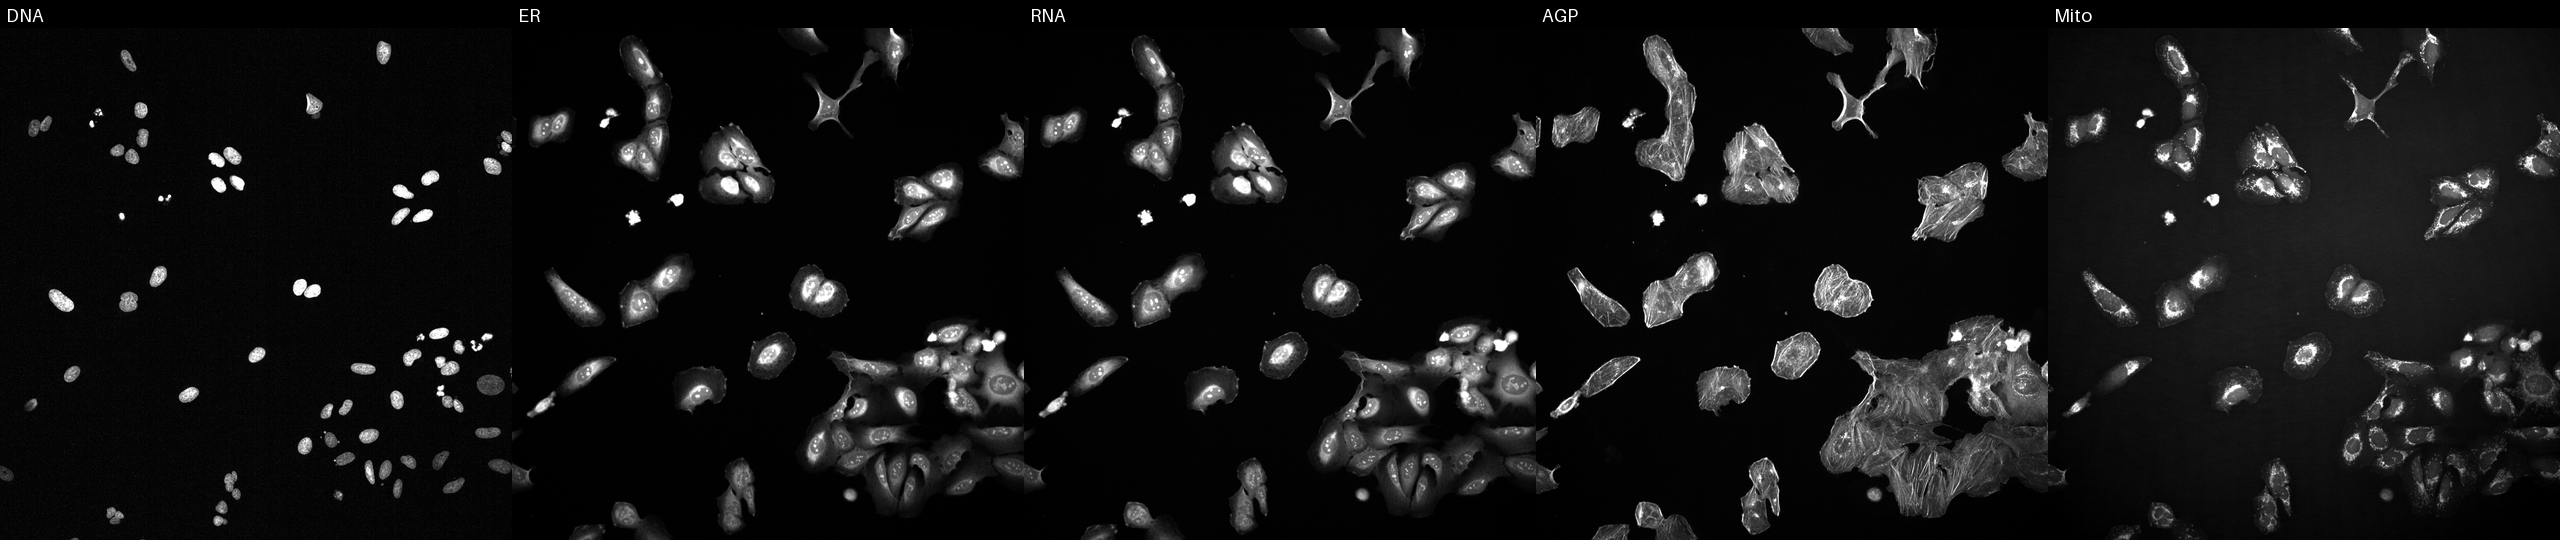
Five-channel Cell Painting image of U2OS cells exposed to the positive-control compound TC-S-7004 (JUMP id JCP2022_012818). Channels (left→right): DNA (nuclei); ER (endoplasmic reticulum); RNA (nucleoli and cytoplasmic RNA); AGP (actin cytoskeleton, Golgi, and plasma membrane); Mito (mitochondria).